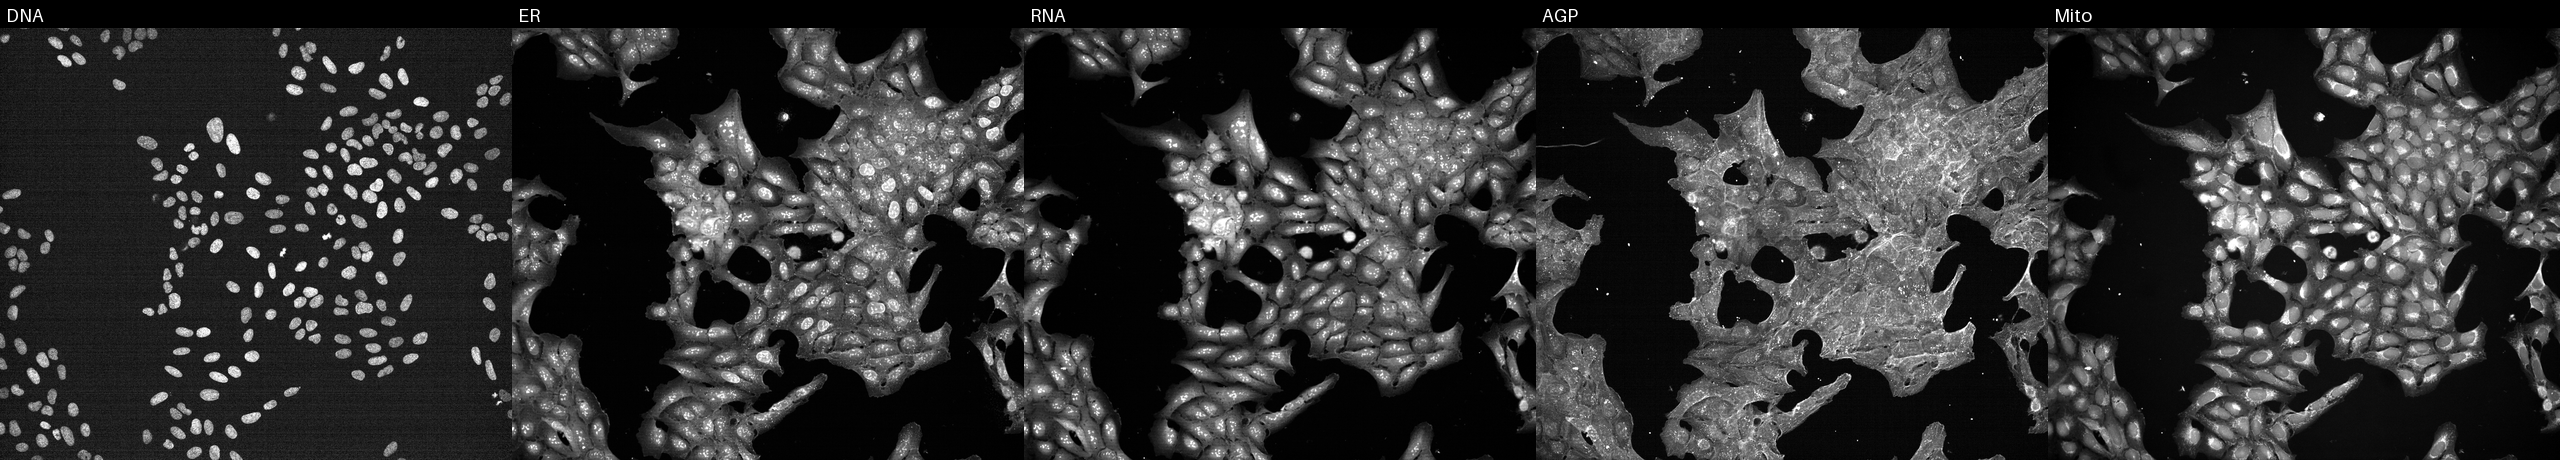
JUMP Cell Painting — TARGET2 plate. U2OS cells treated with DMSO vehicle only (negative control) (JUMP id JCP2022_033924). From left to right: Hoechst 33342, concanavalin A, SYTO 14, phalloidin and WGA, MitoTracker. Source 7, plate CP1-SC1-25, well K14.